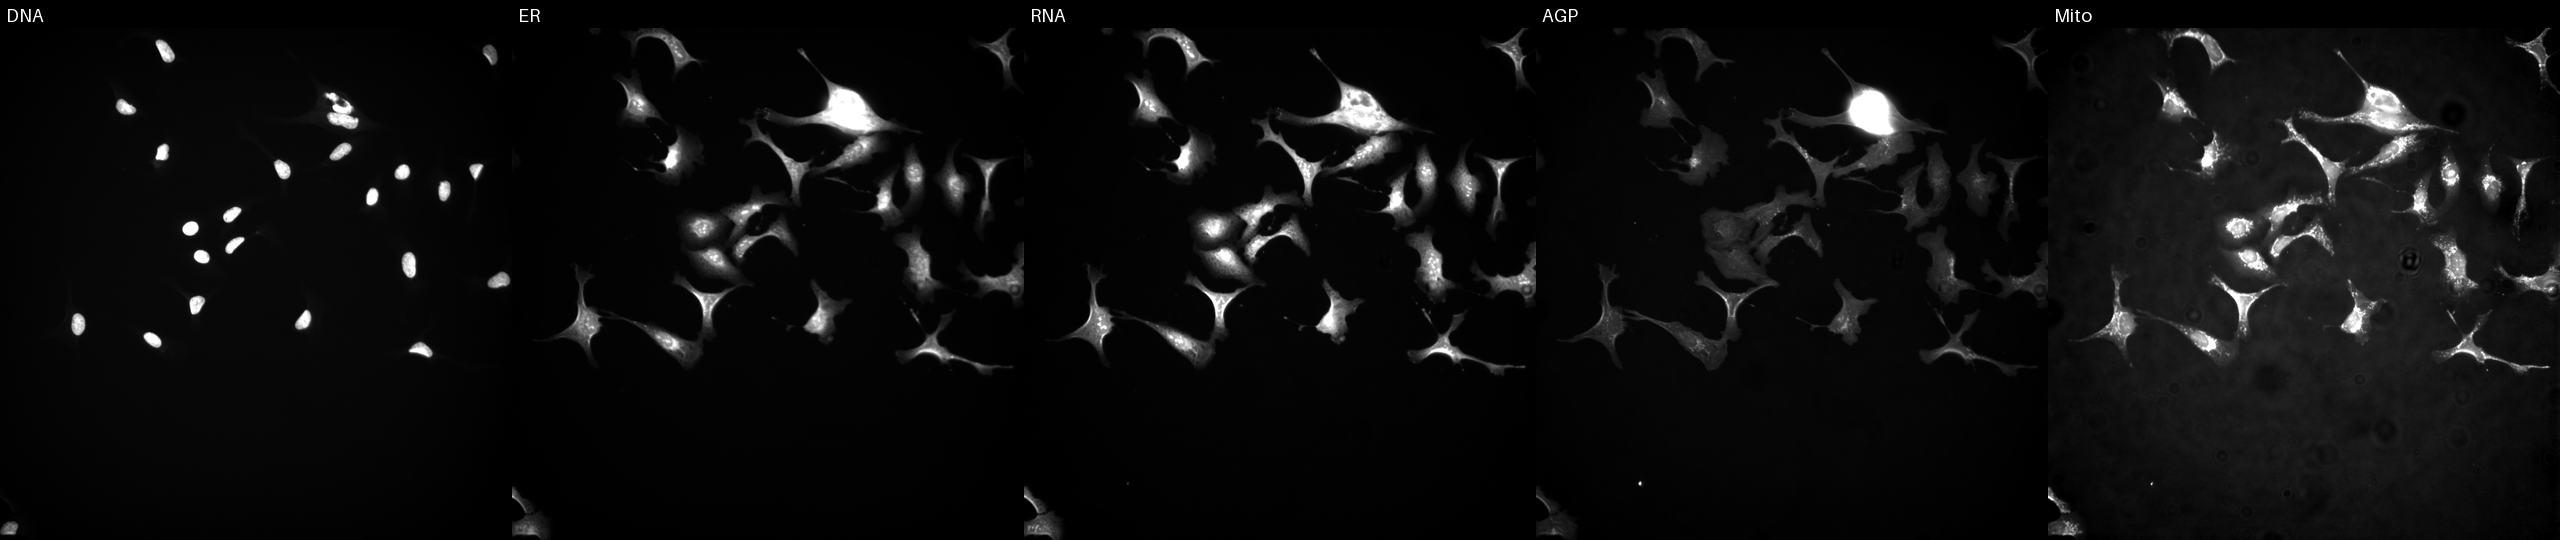
High-content fluorescence microscopy (Cell Painting). Cell line: U2OS. Perturbation: expressing eGFP (ORF positive control) (JUMP id JCP2022_915132). The five panels, left to right, show Hoechst 33342, concanavalin A, SYTO 14, phalloidin and WGA, MitoTracker.